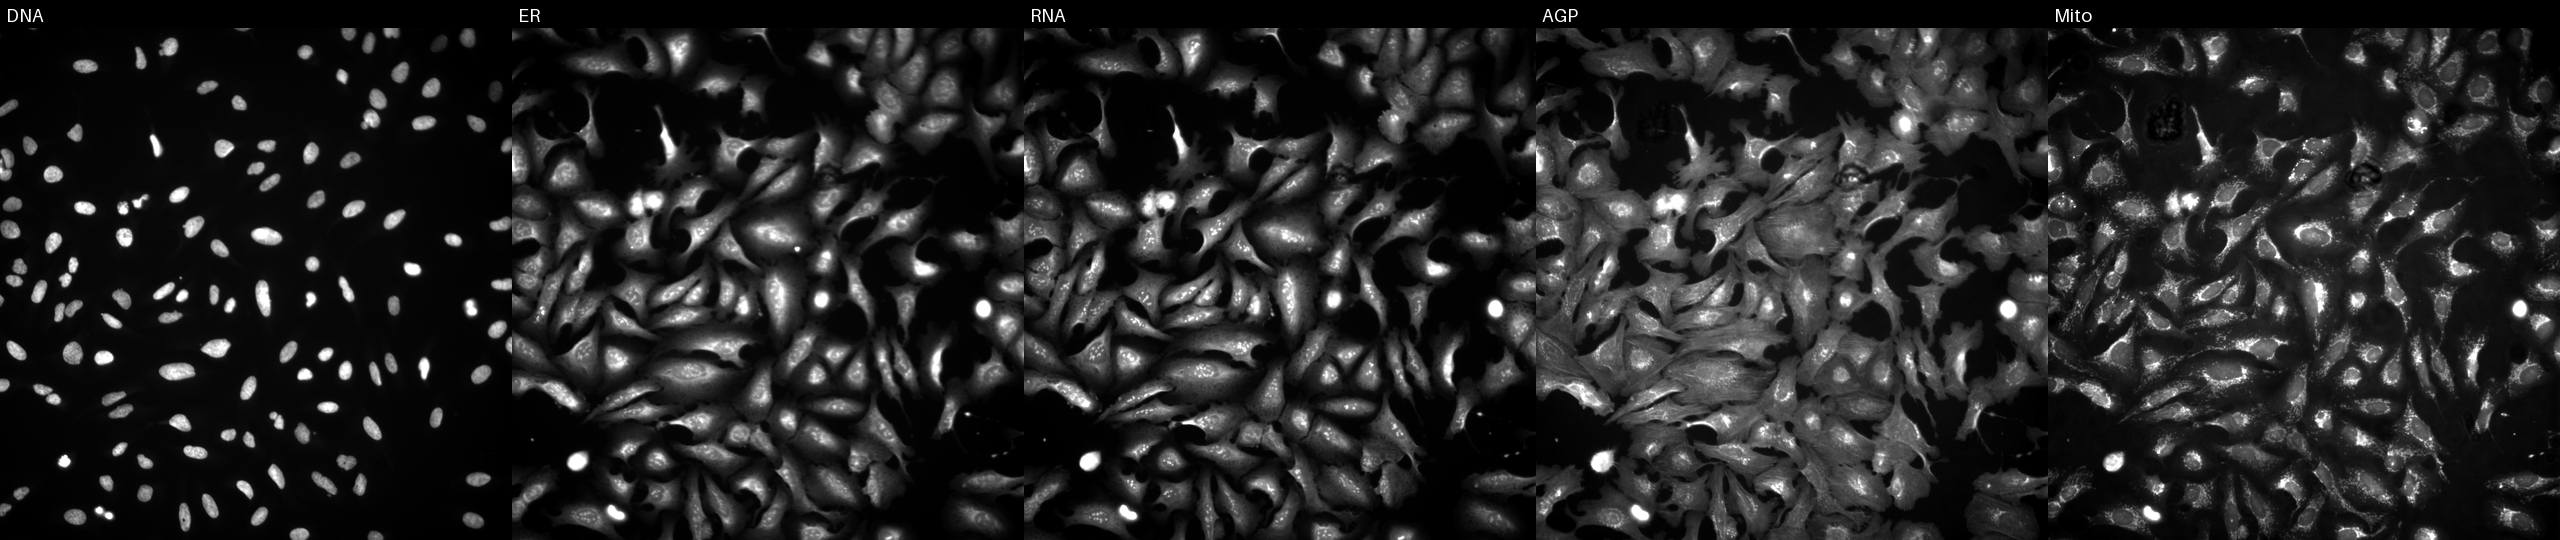
Five-channel Cell Painting image of U2OS cells with IGK overexpressed (ORF). Channels (left→right): DNA, ER, RNA, AGP, and Mito.